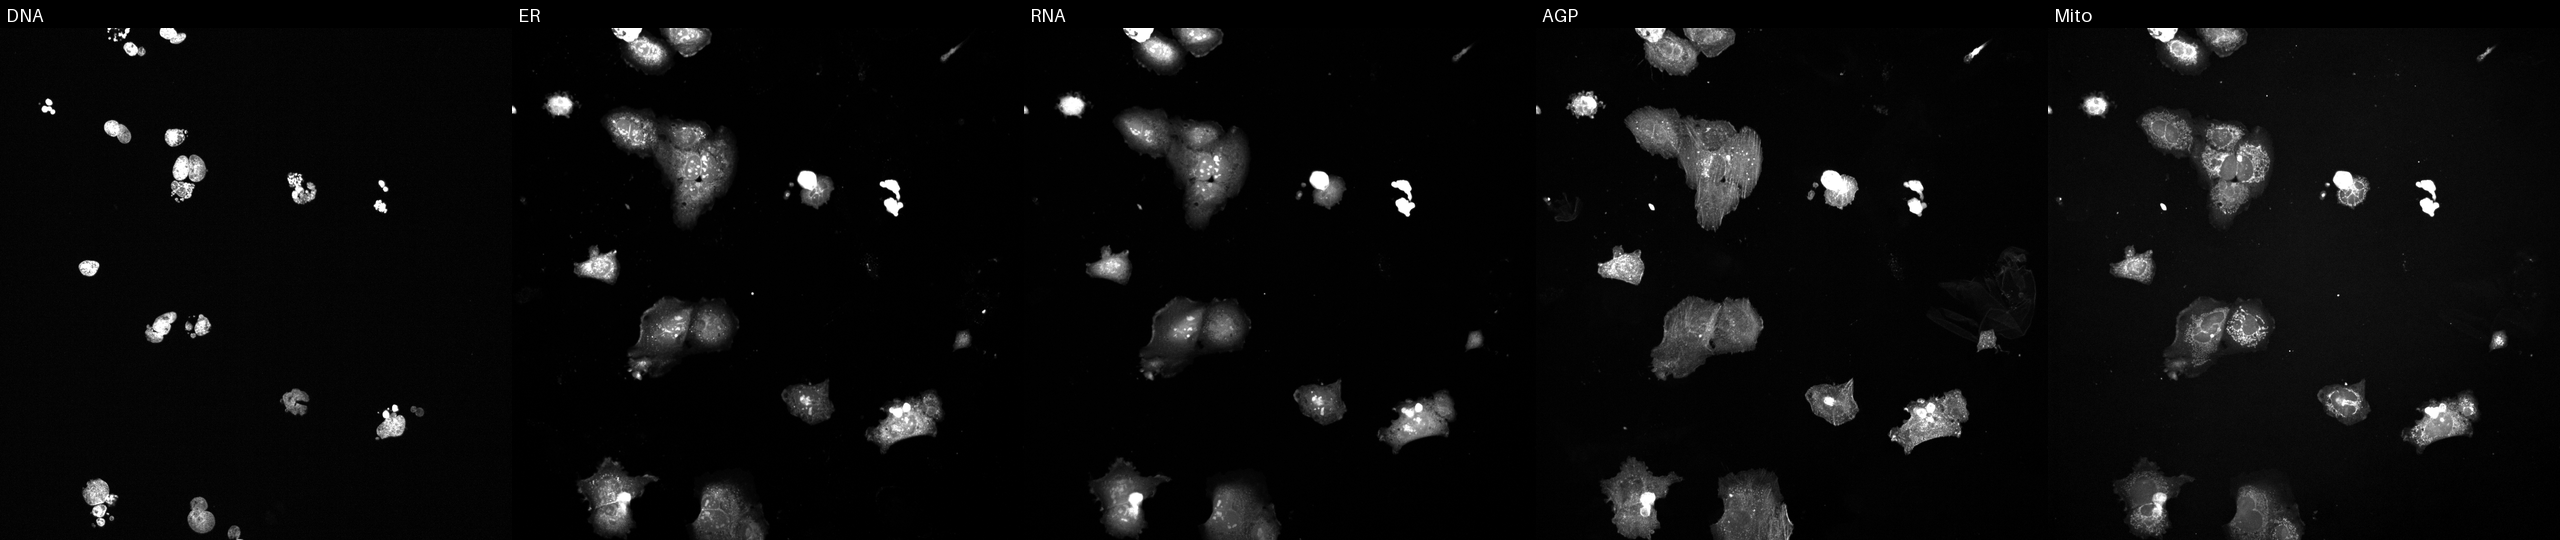
This image strip shows the five Cell Painting channels for a single field of U2OS cells treated with a small-molecule compound (InChIKey VSVFLGPUZJTBSD-UHFFFAOYSA-N). Channels (left→right): DNA (nuclei); ER (endoplasmic reticulum); RNA (nucleoli and cytoplasmic RNA); AGP (actin cytoskeleton, Golgi, and plasma membrane); Mito (mitochondria).